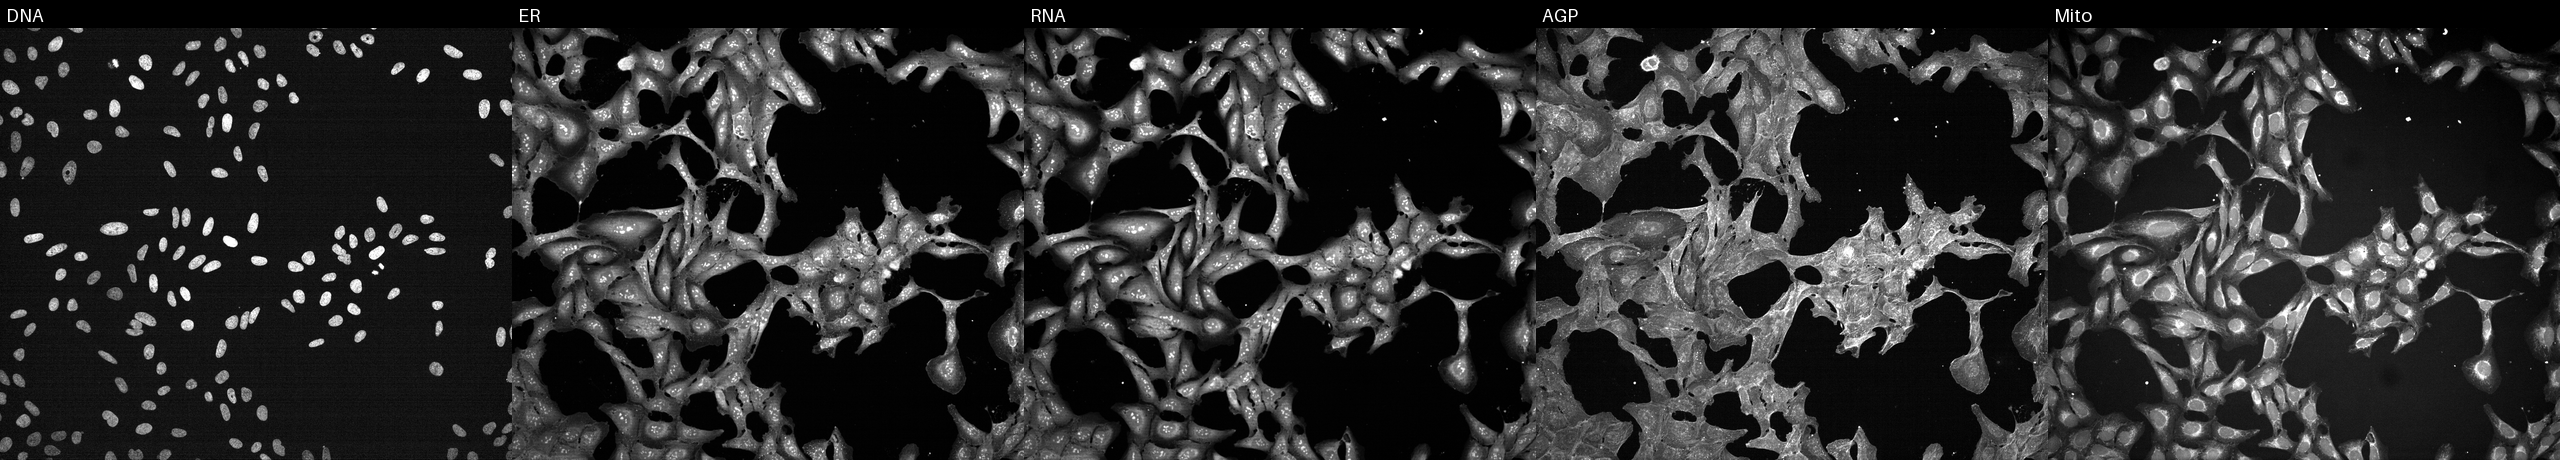
This image strip shows the five Cell Painting channels for a single field of U2OS cells exposed to a small-molecule compound (JUMP id JCP2022_043547). Channels (left→right): DNA, ER, RNA, AGP, and Mito.